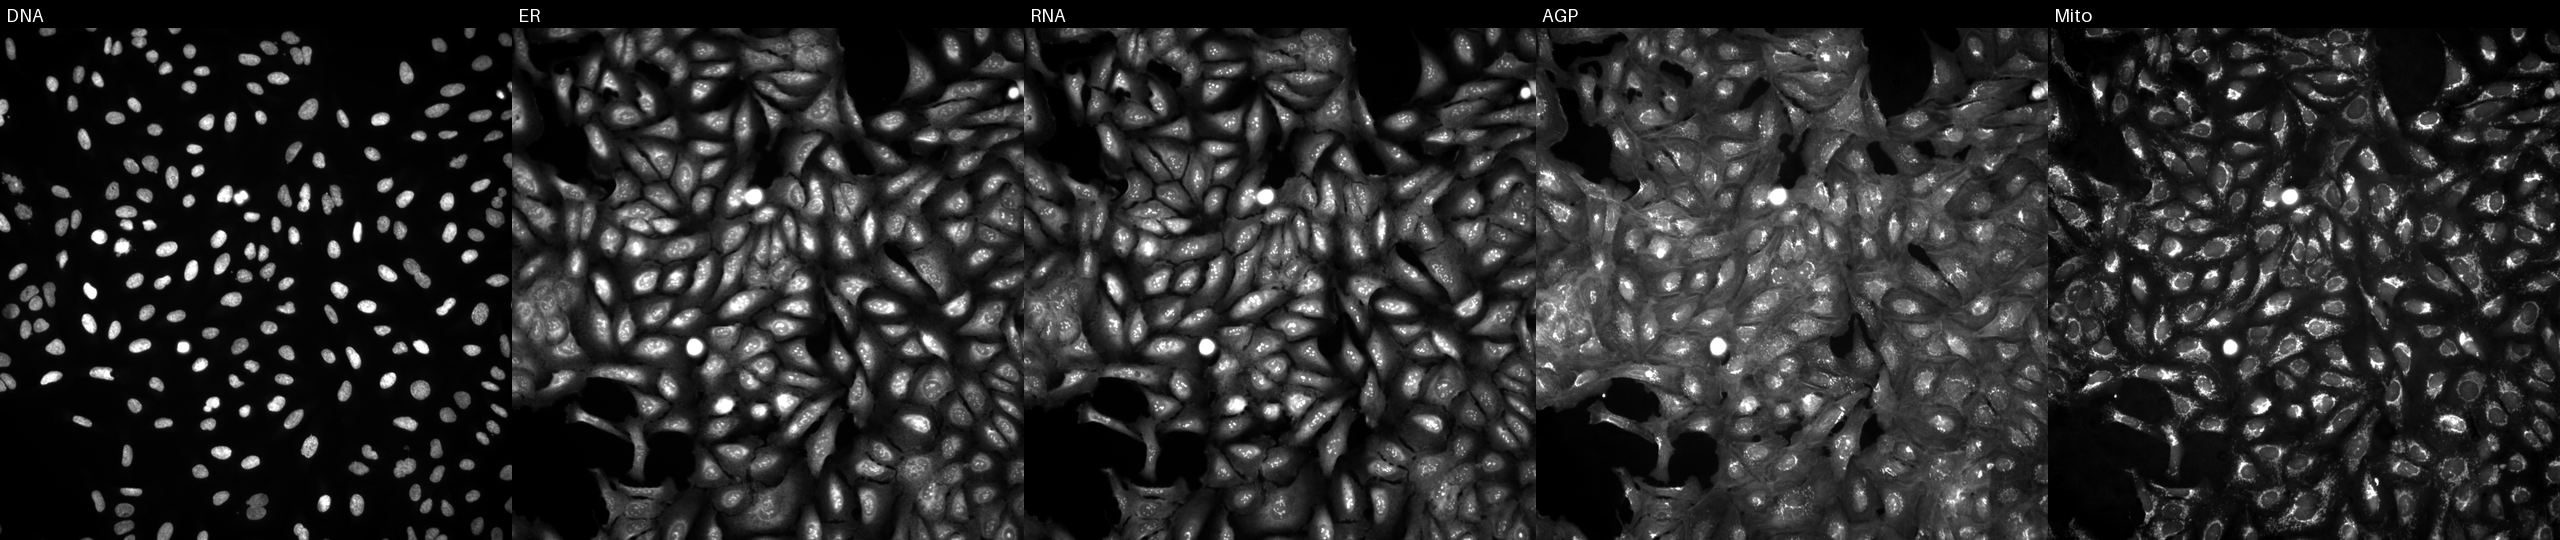
High-content fluorescence microscopy (Cell Painting). Cell line: U2OS. Perturbation: untreated (empty-well control). Panels show, left to right, Hoechst 33342, concanavalin A, SYTO 14, phalloidin and WGA, MitoTracker.